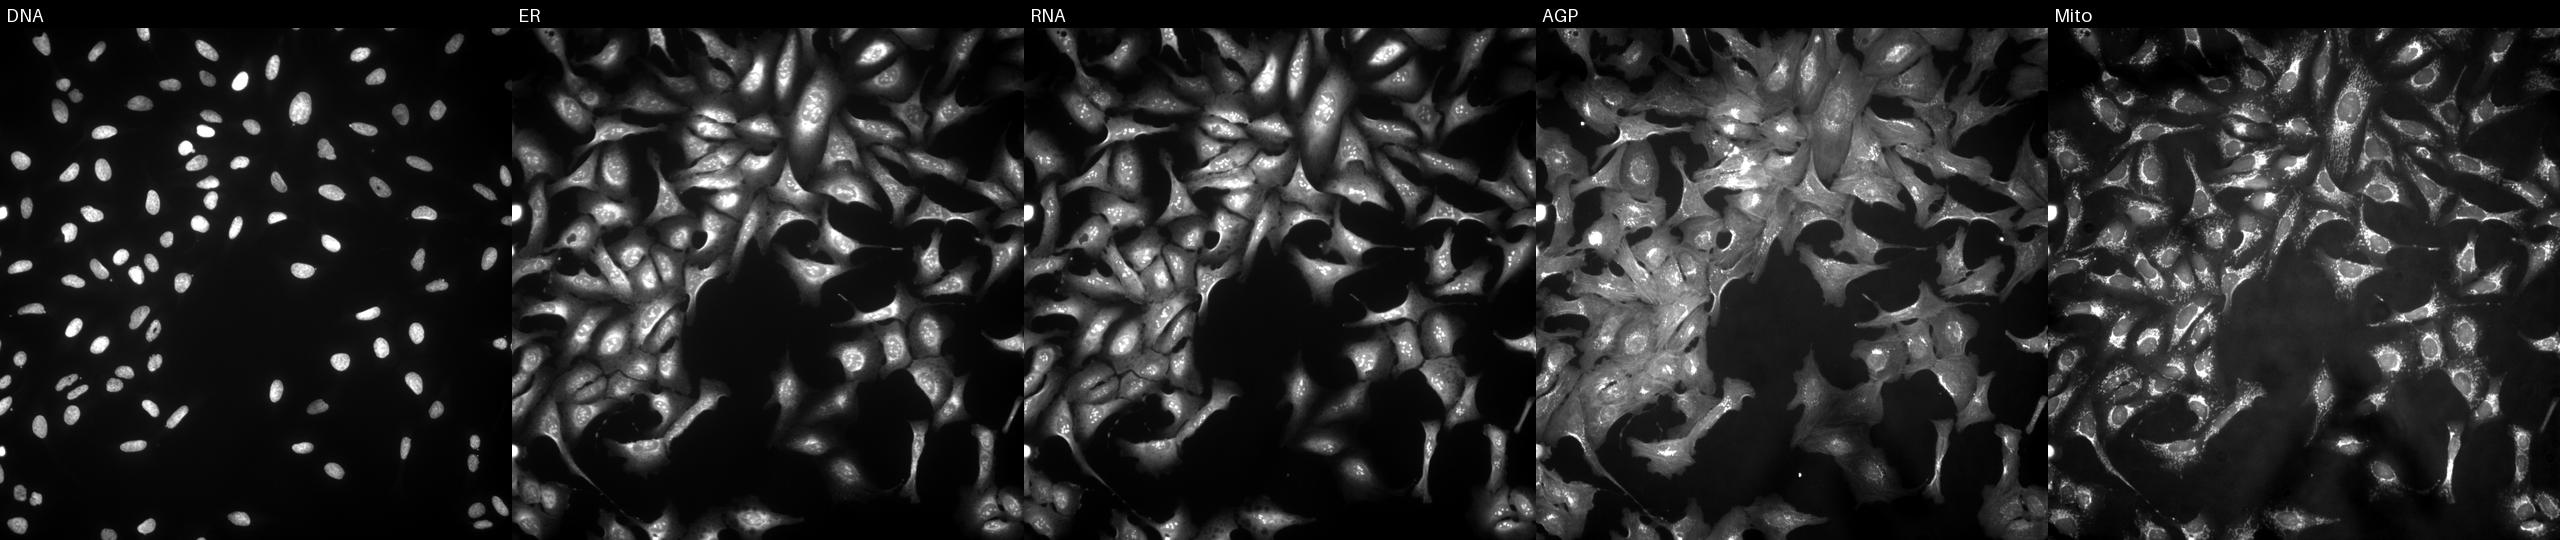
JUMP Cell Painting — ORF plate. U2OS cells transduced with an ORF construct for GALNT7 (JUMP id JCP2022_907802). Channels (left→right): DNA (nuclei); ER (endoplasmic reticulum); RNA (nucleoli and cytoplasmic RNA); AGP (actin cytoskeleton, Golgi, and plasma membrane); Mito (mitochondria).